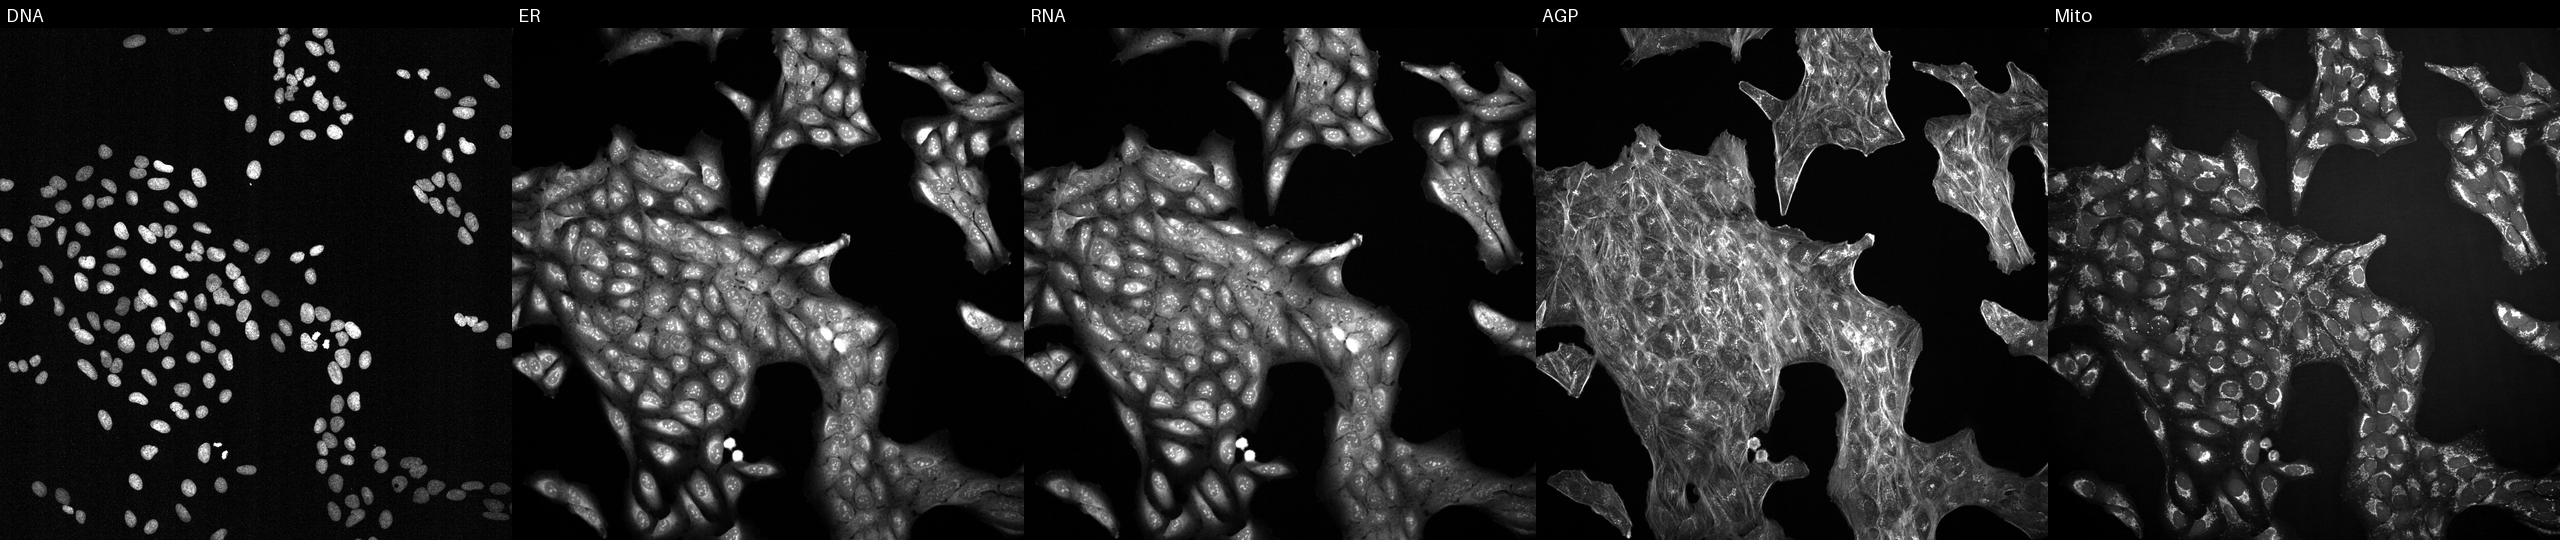
High-content fluorescence microscopy (Cell Painting). Cell line: U2OS. Perturbation: exposed to a small-molecule compound (InChIKey WDENQIQQYWYTPO-UHFFFAOYSA-N) [SMILES: CC#CC(=O)N1CCCC1c1nc(-c2ccc(C(=O)N=c3cccc[nH]3)cc2)c2c(=N)[nH]ccn12] (JUMP id JCP2022_097998). Panels show, left to right, Hoechst 33342, concanavalin A, SYTO 14, phalloidin and WGA, MitoTracker.